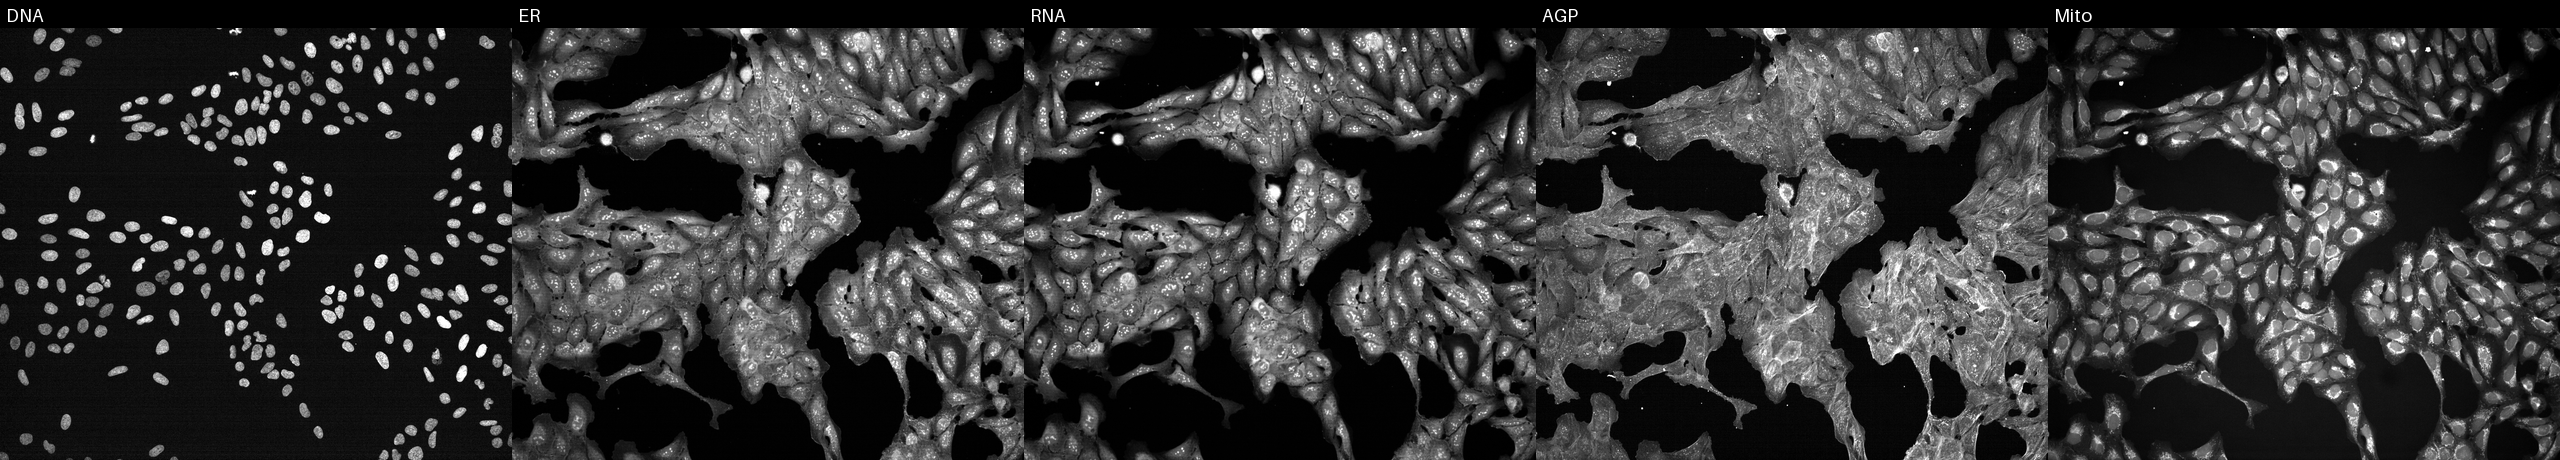
Five-channel Cell Painting image of U2OS cells exposed to a small-molecule compound (InChIKey NXNKJLOEGWSJGI-UHFFFAOYSA-N) (JUMP id JCP2022_062023). Panels show, left to right, DNA (nuclei); ER (endoplasmic reticulum); RNA (nucleoli and cytoplasmic RNA); AGP (actin cytoskeleton, Golgi, and plasma membrane); Mito (mitochondria). Source 7, plate CP3-SC1-25, well P08.